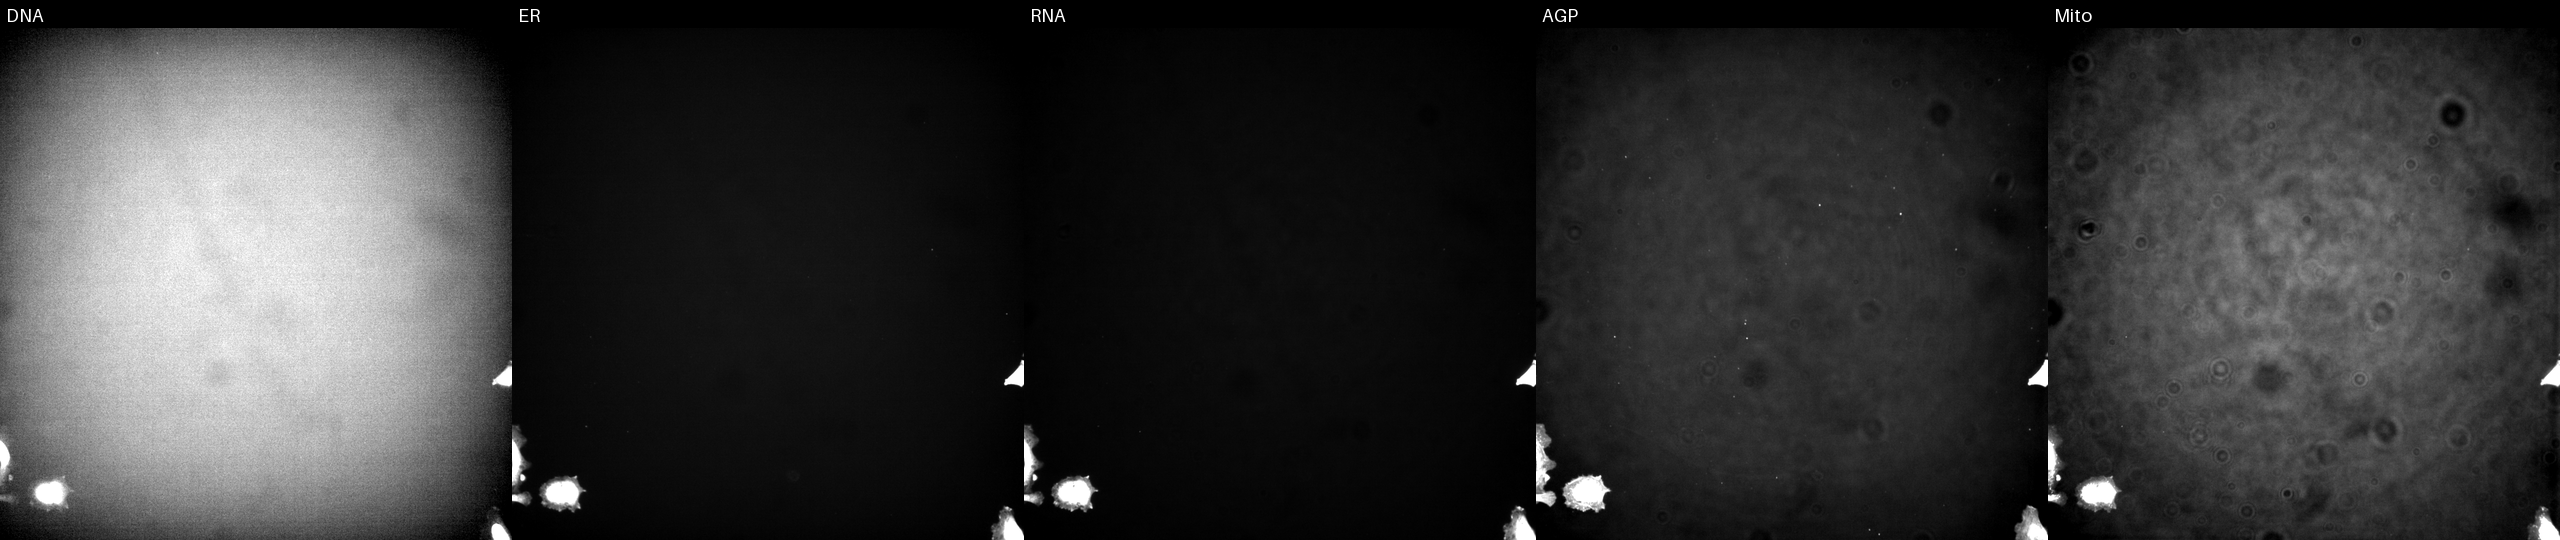
U2OS cells, Cell Painting assay, transduced with an ORF construct for EPHA2. From left to right: Hoechst 33342, concanavalin A, SYTO 14, phalloidin and WGA, MitoTracker. Each panel is percentile-stretched 16-bit fluorescence.